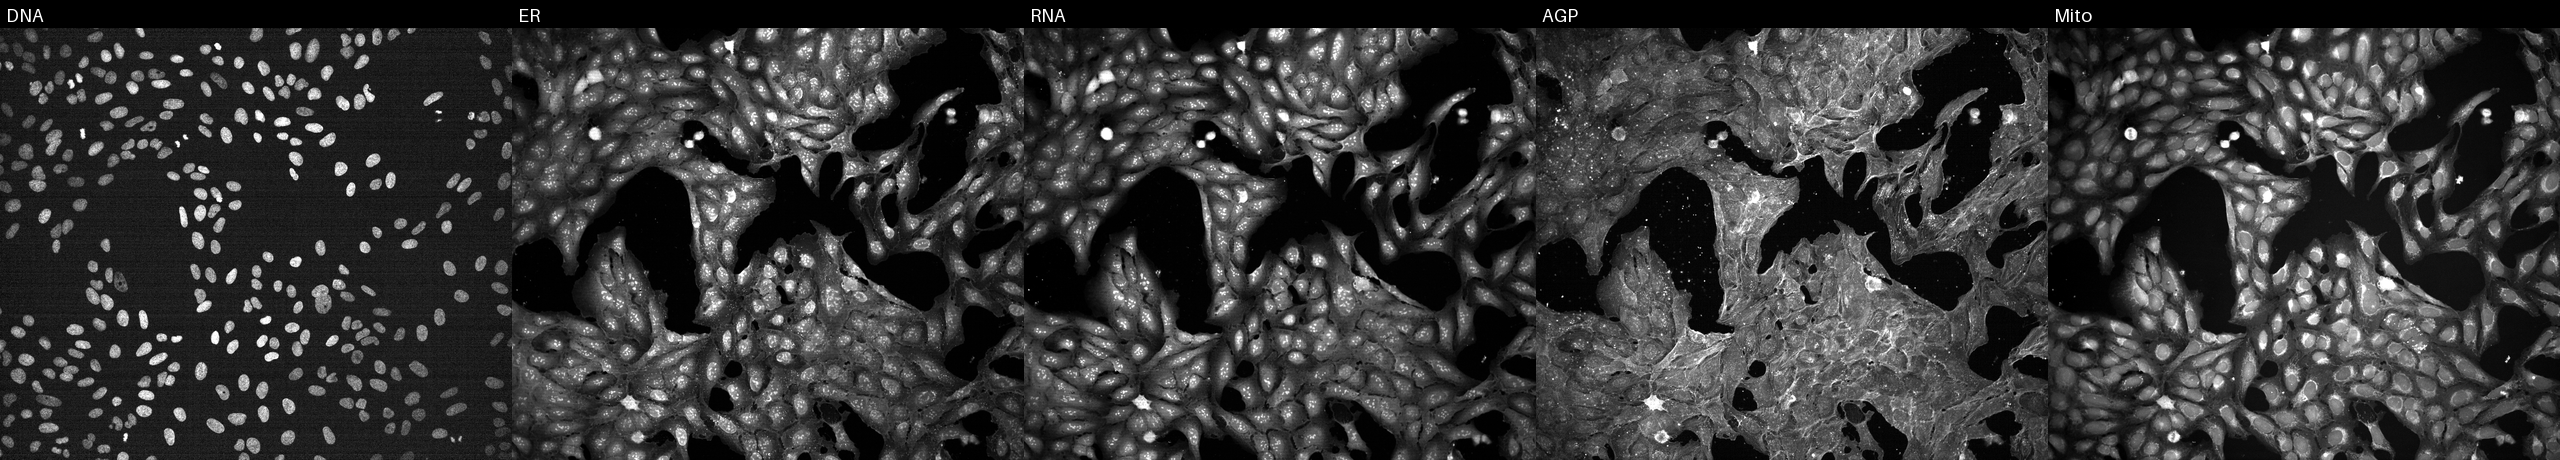
Five-channel Cell Painting image of U2OS cells perturbed with a small-molecule compound (InChIKey NHXLMOGPVYXJNR-UHFFFAOYSA-N) [SMILES: CC(N)C(=O)NCC(=O)NC1CSSCC(C(=O)O)NC(=O)C(CO)NC(=O)C(C(C)O)NC(=O)C(Cc2ccccc2)NC(=O)C(C(C)O)NC(=O)C(CCCCN)NC(=O)C(Cc2c[nH]c3ccccc23)NC(=O)C(Cc2ccccc2)NC(=O)C(Cc2ccccc2)NC(=O)C(CC(N)=O)NC(=O)C(CCCCN)NC1=O] (JUMP id JCP2022_059103). From left to right: DNA (nuclei); ER (endoplasmic reticulum); RNA (nucleoli and cytoplasmic RNA); AGP (actin cytoskeleton, Golgi, and plasma membrane); Mito (mitochondria).